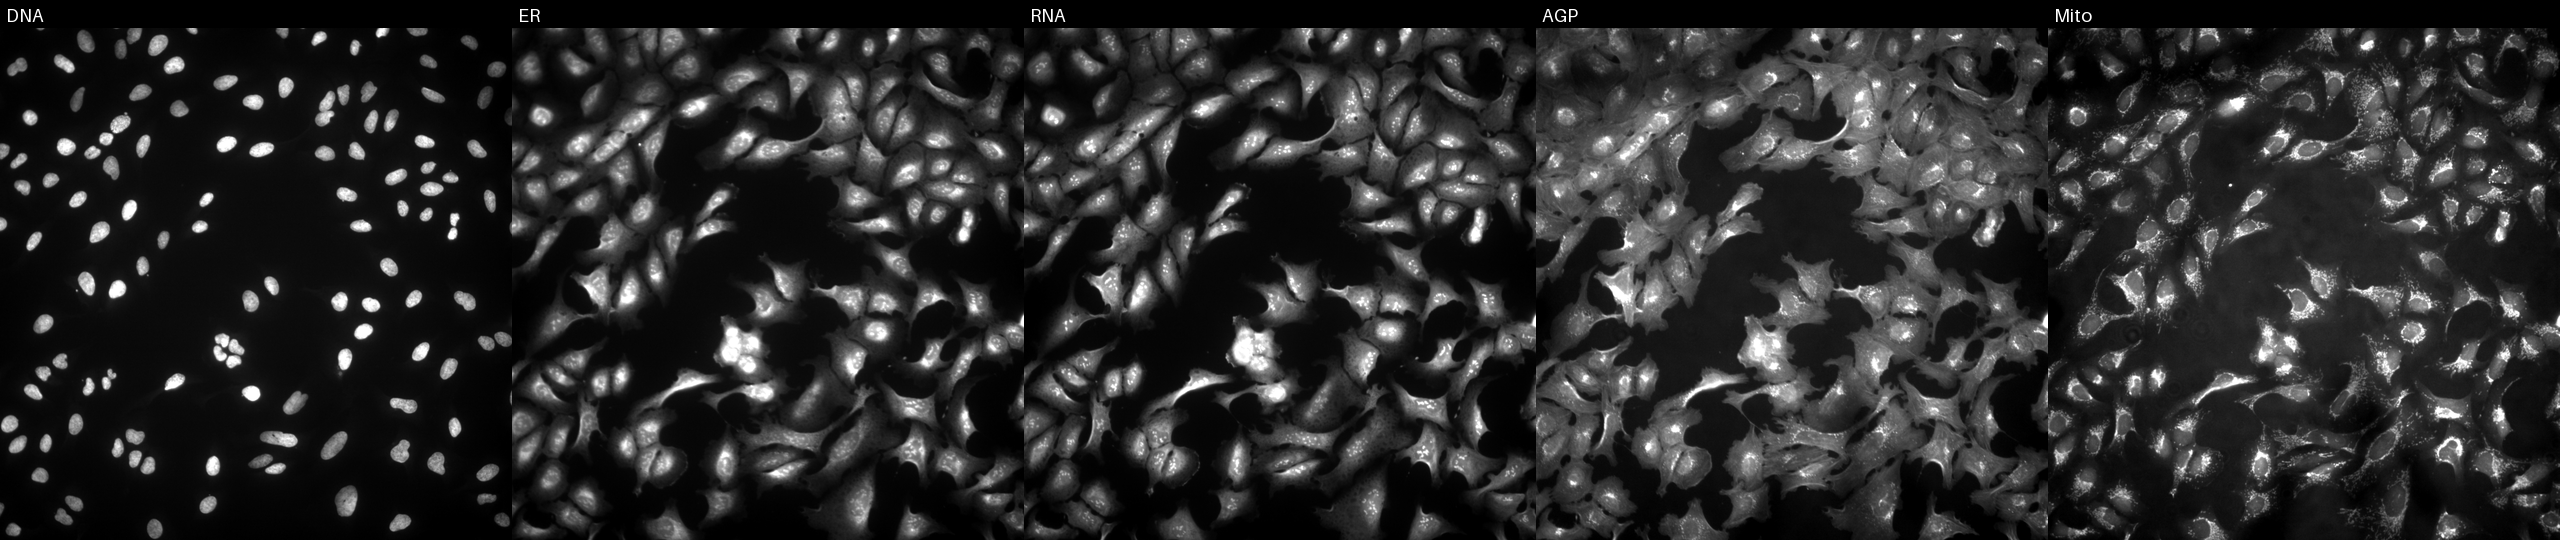
This image strip shows the five Cell Painting channels for a single field of U2OS cells transduced with an ORF construct for ISYNA1. Channels (left→right): DNA, ER, RNA, AGP, and Mito. Source 4, plate BR00123506, well L02.